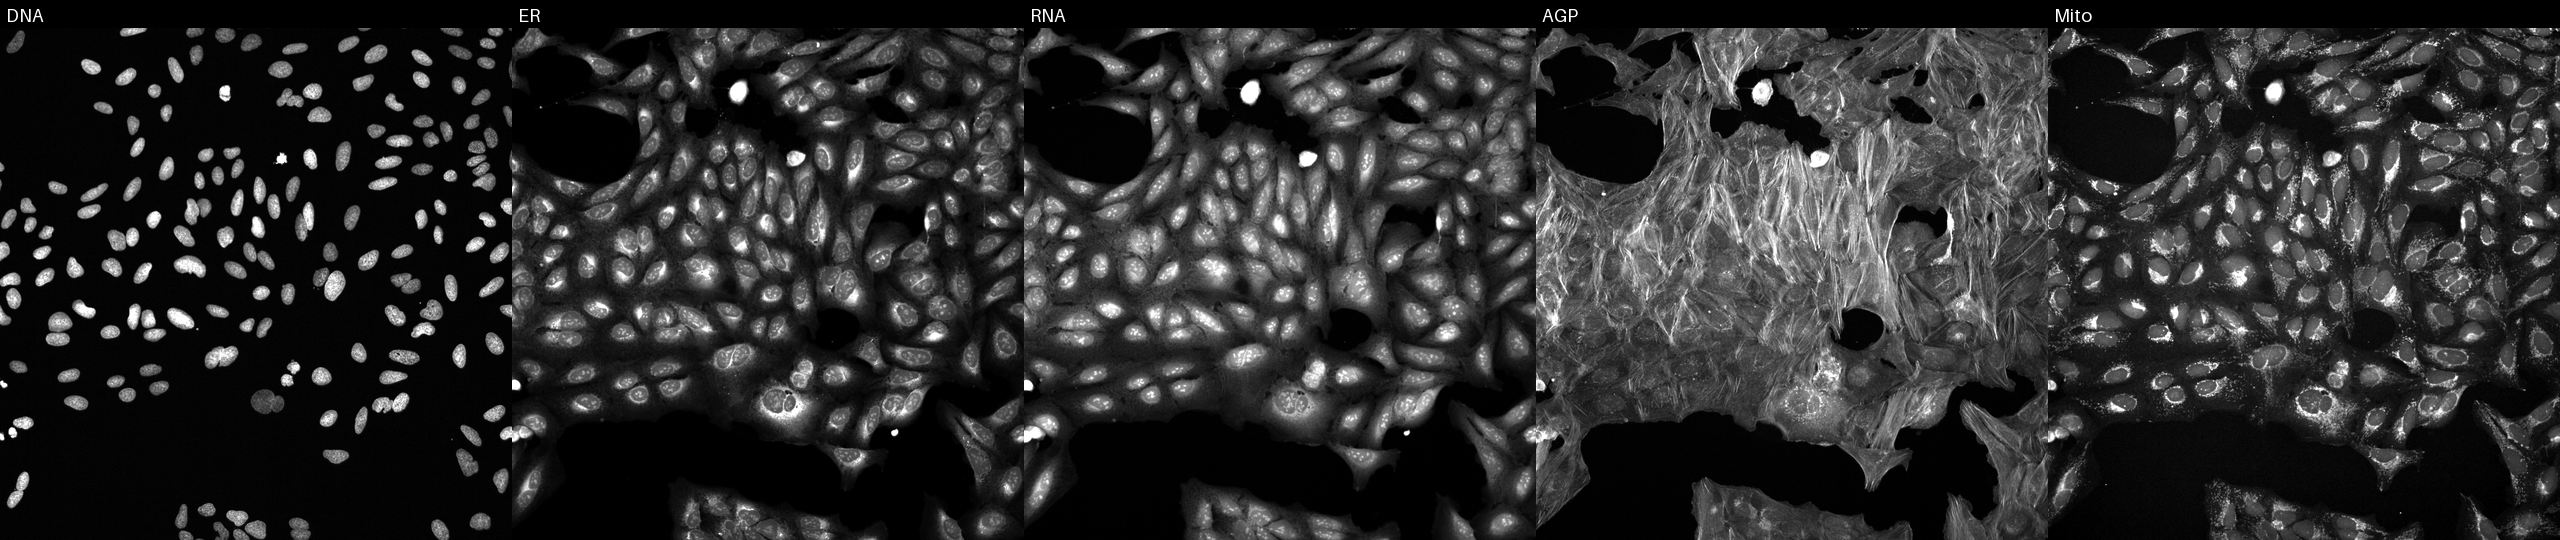
U2OS cells, Cell Painting assay, perturbed with a small-molecule compound (InChIKey XDJCLCLBSGGNKS-UHFFFAOYSA-N) (JUMP id JCP2022_102936). Channels (left→right): DNA (nuclei); ER (endoplasmic reticulum); RNA (nucleoli and cytoplasmic RNA); AGP (actin cytoskeleton, Golgi, and plasma membrane); Mito (mitochondria). Each panel is percentile-stretched 16-bit fluorescence.